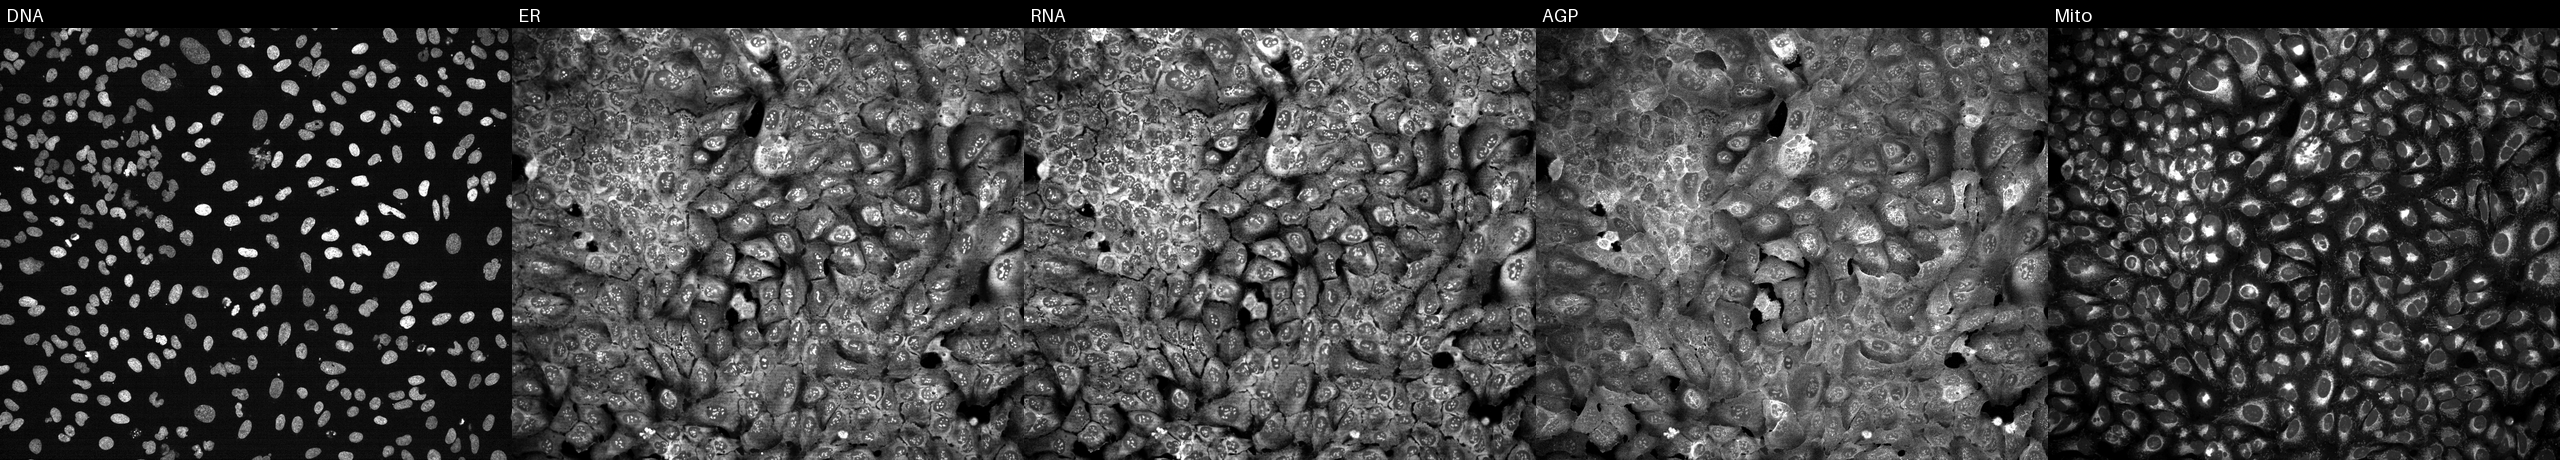
Five-channel Cell Painting image of U2OS cells with GAL3ST3 knocked out by CRISPR (JUMP id JCP2022_802577). Channels (left→right): DNA (nuclei); ER (endoplasmic reticulum); RNA (nucleoli and cytoplasmic RNA); AGP (actin cytoskeleton, Golgi, and plasma membrane); Mito (mitochondria).